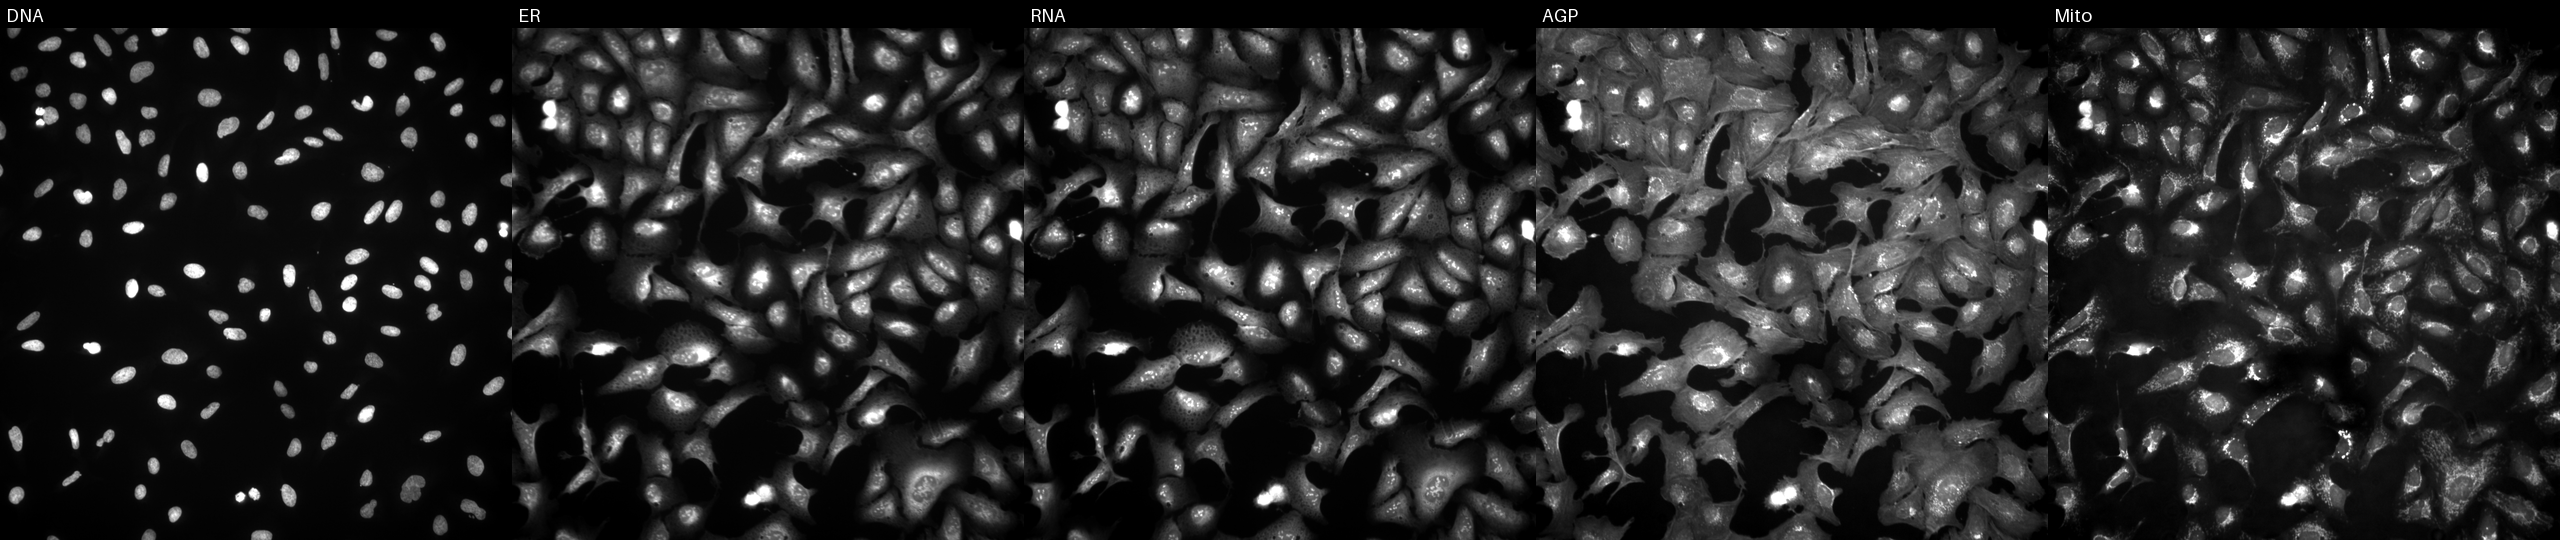
High-content fluorescence microscopy (Cell Painting). Cell line: U2OS. Perturbation: transduced with an ORF construct for GBP6 (JUMP id JCP2022_909087). The five panels, left to right, show DNA, ER, RNA, AGP, and Mito. Source 4, plate BR00124790, well B06.